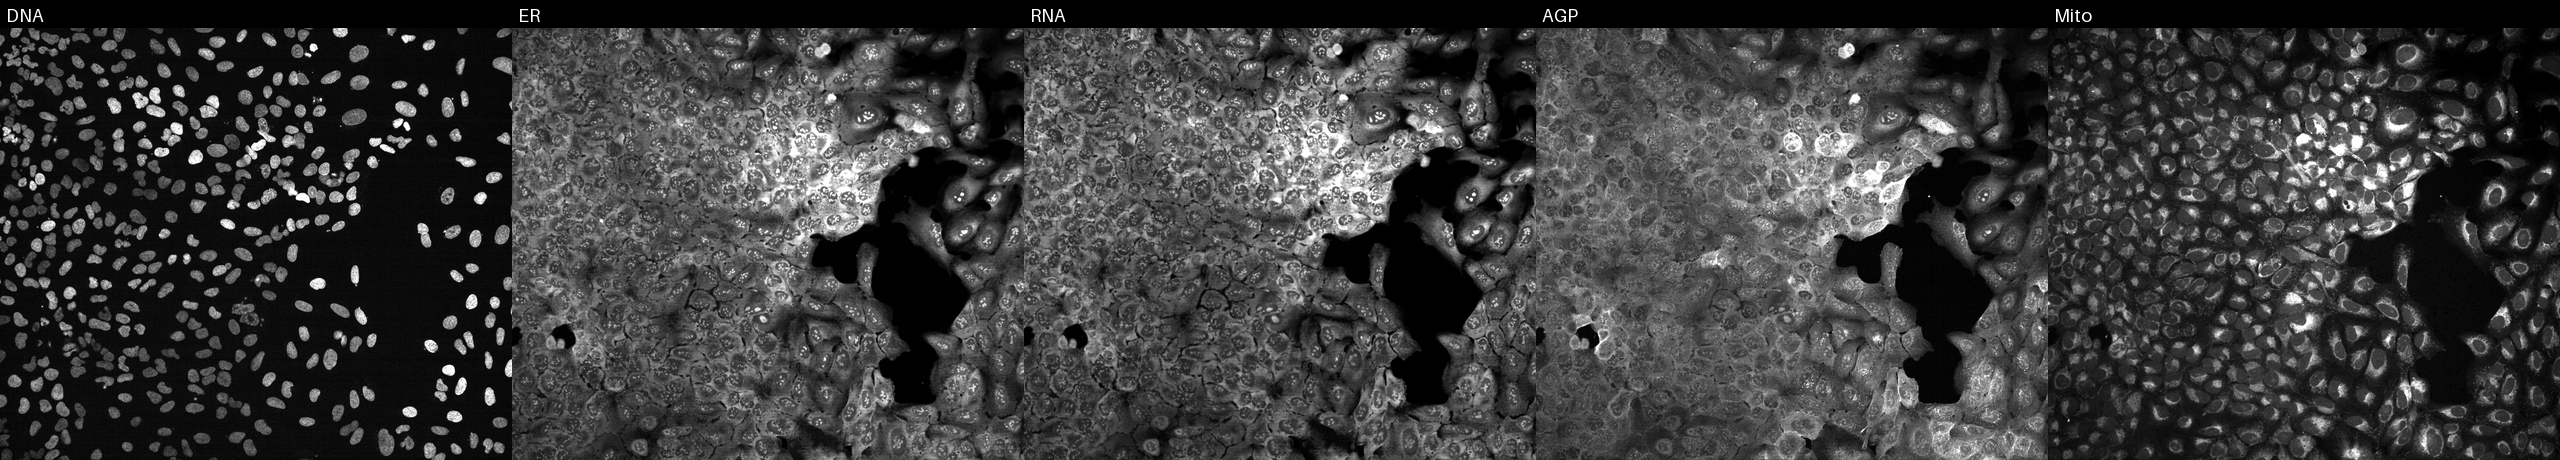
This image strip shows the five Cell Painting channels for a single field of U2OS cells CRISPR-edited to disrupt PPIC (JUMP id JCP2022_805412). Channels (left→right): Hoechst 33342, concanavalin A, SYTO 14, phalloidin and WGA, MitoTracker.